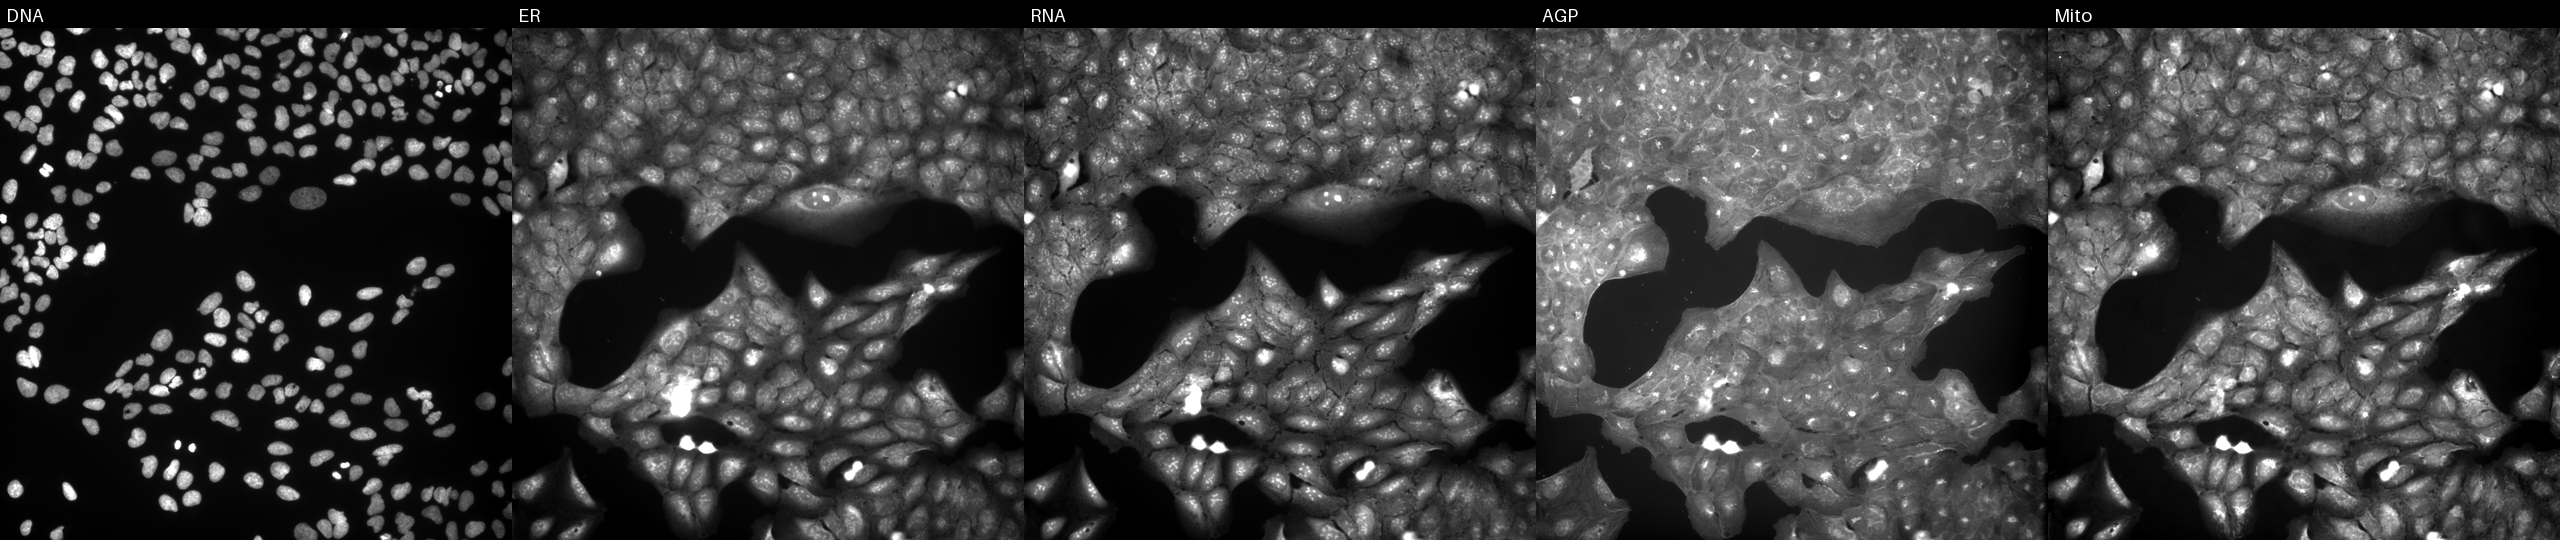
High-content fluorescence microscopy (Cell Painting). Cell line: U2OS. Perturbation: perturbed with a small-molecule compound. The five panels, left to right, show DNA (nuclei); ER (endoplasmic reticulum); RNA (nucleoli and cytoplasmic RNA); AGP (actin cytoskeleton, Golgi, and plasma membrane); Mito (mitochondria). Source 9, plate GR00003382, well I34.